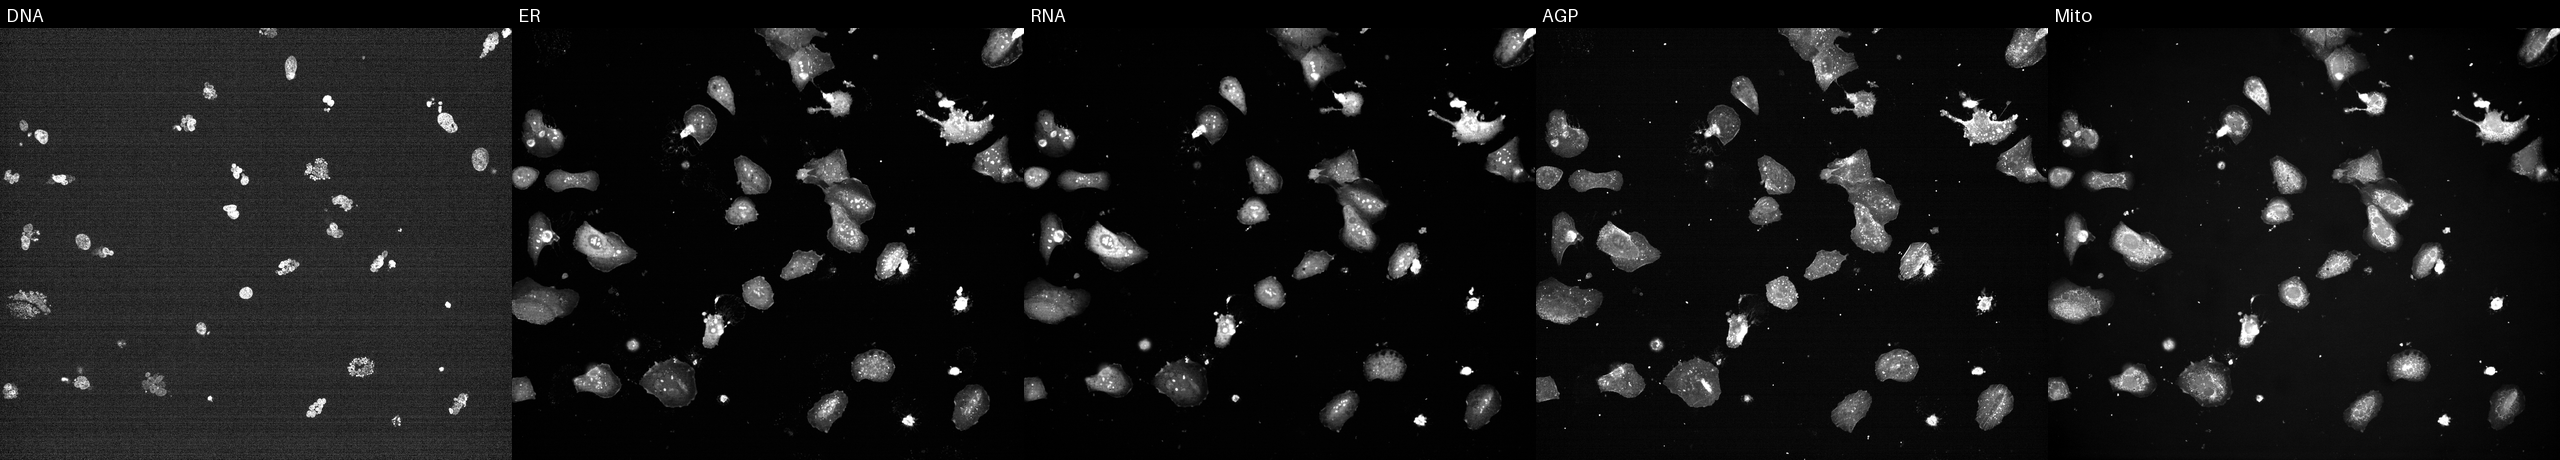
JUMP Cell Painting — TARGET2 plate. U2OS cells perturbed with a small-molecule compound. From left to right: DNA (nuclei); ER (endoplasmic reticulum); RNA (nucleoli and cytoplasmic RNA); AGP (actin cytoskeleton, Golgi, and plasma membrane); Mito (mitochondria).